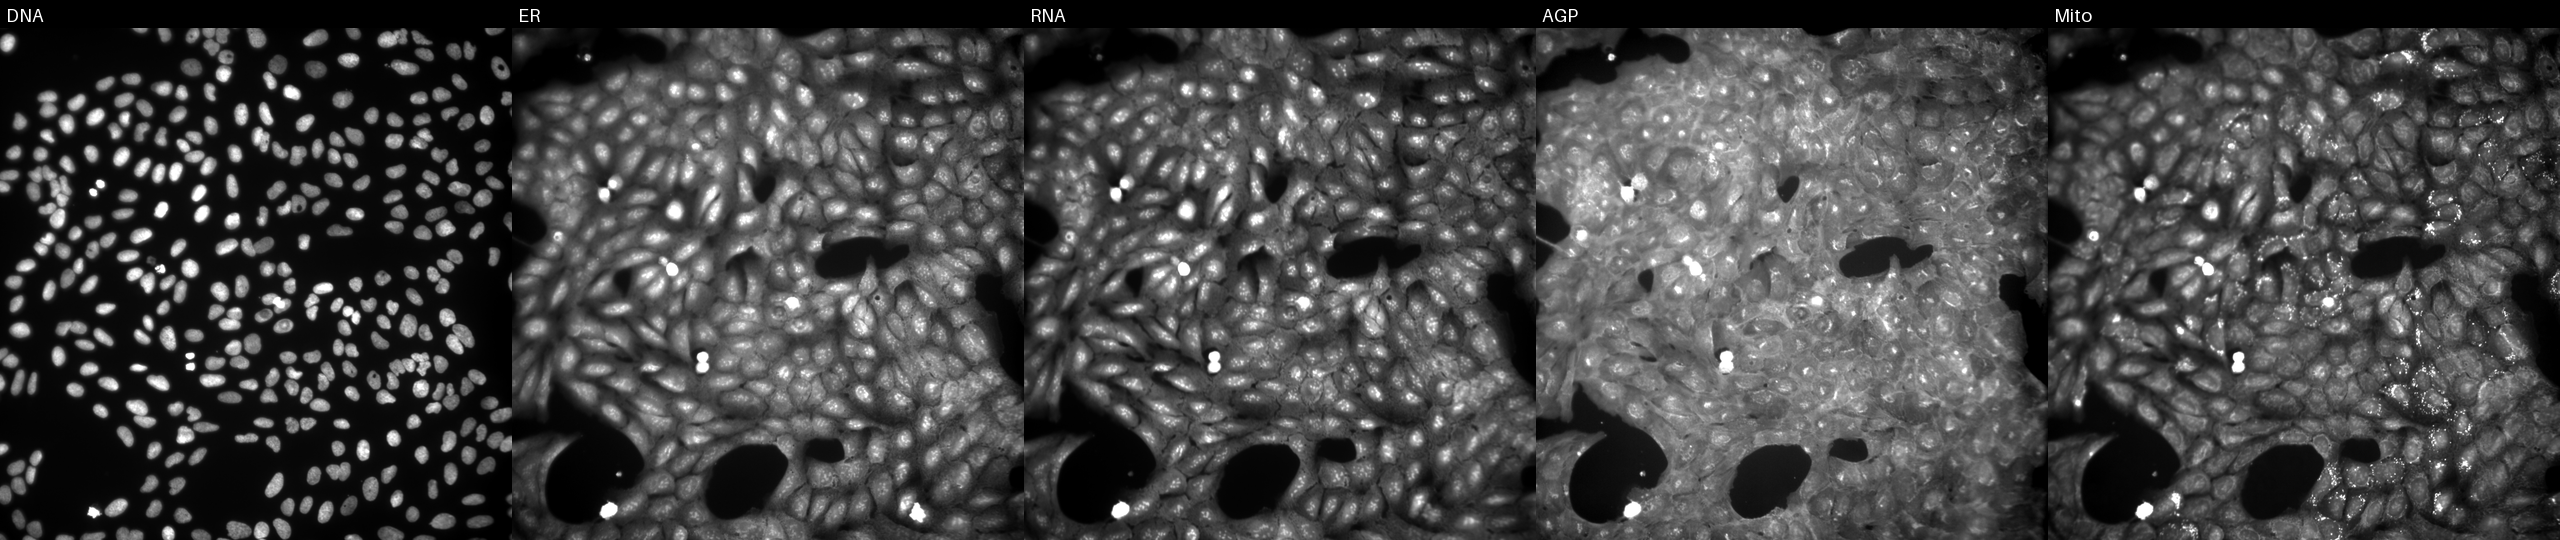
JUMP Cell Painting — COMPOUND plate. U2OS cells treated with a small-molecule compound (InChIKey VLBQWFZKQNEMRT-UHFFFAOYSA-N). From left to right: DNA (nuclei); ER (endoplasmic reticulum); RNA (nucleoli and cytoplasmic RNA); AGP (actin cytoskeleton, Golgi, and plasma membrane); Mito (mitochondria).